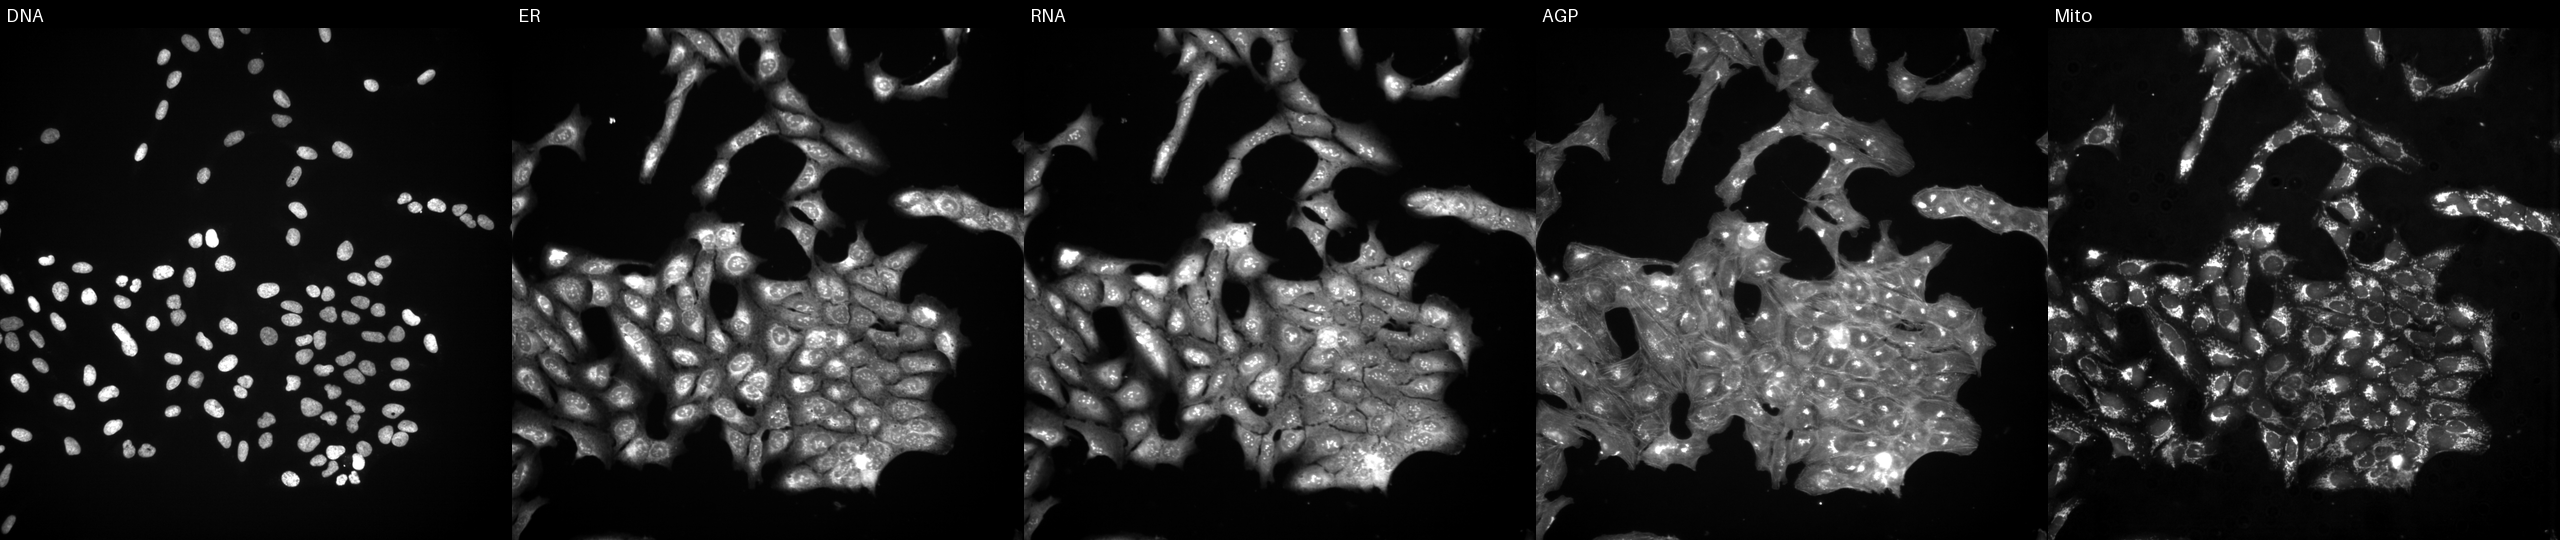
From left to right: DNA (nuclei); ER (endoplasmic reticulum); RNA (nucleoli and cytoplasmic RNA); AGP (actin cytoskeleton, Golgi, and plasma membrane); Mito (mitochondria). U2OS osteosarcoma cells treated with a small-molecule compound (InChIKey PFUPENWSRATQRL-UHFFFAOYSA-N) [SMILES: O=C(Cc1nc2ccccc2[nH]c1=O)c1ccc(Cl)cc1]. Cell Painting assay, JUMP-CP dataset.